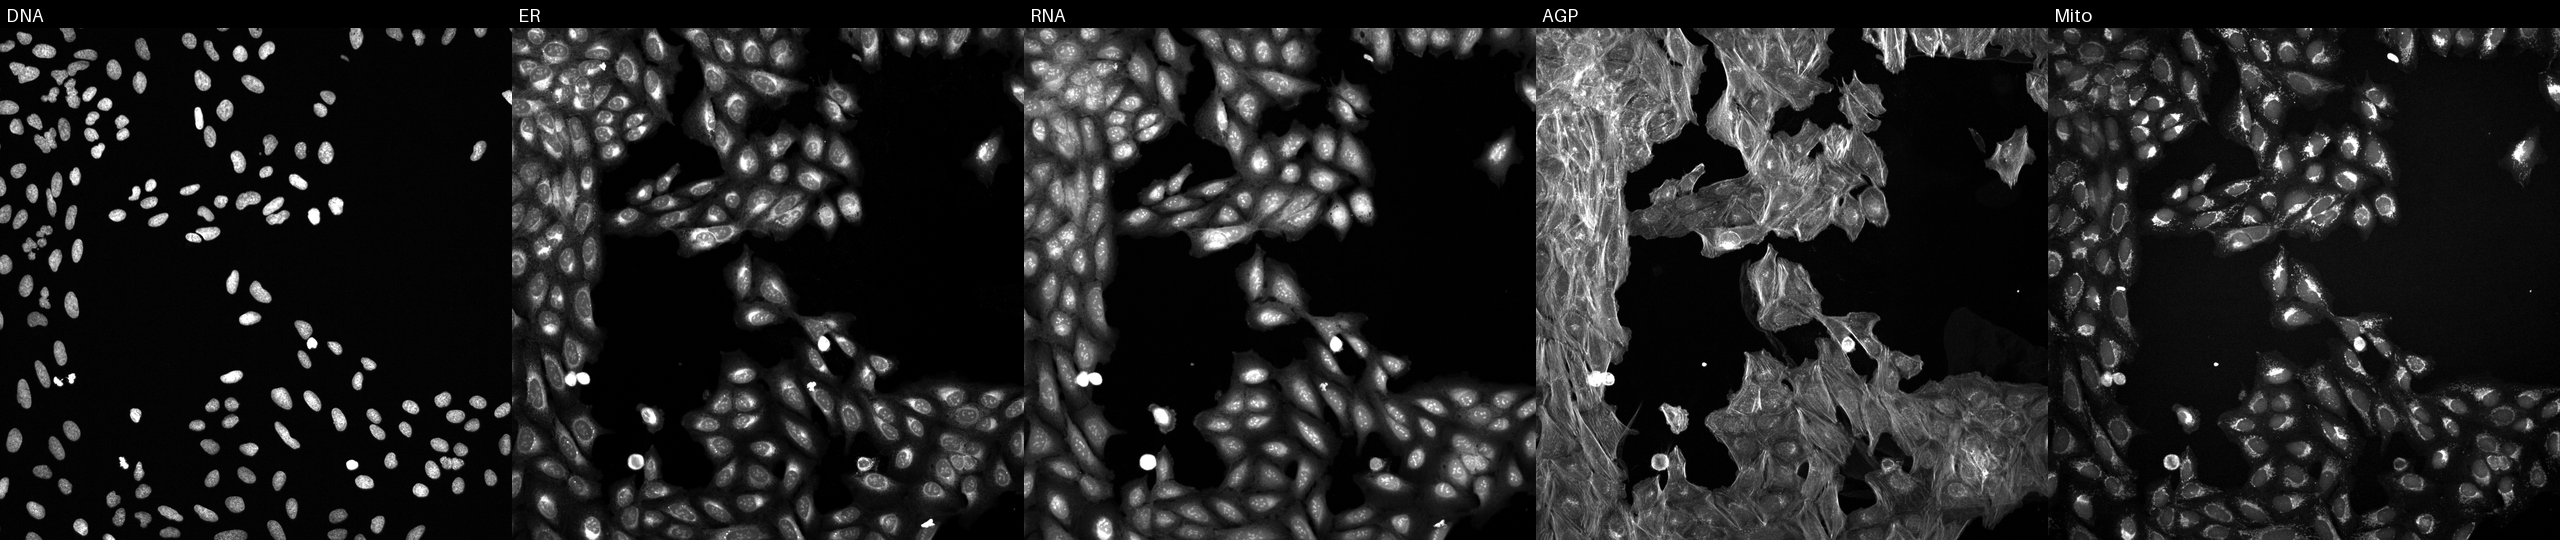
Five-channel Cell Painting image of U2OS cells treated with a small-molecule compound (InChIKey PYNXFZCZUAOOQC-UHFFFAOYSA-N) (JUMP id JCP2022_071811). Panels show, left to right, DNA, ER, RNA, AGP, and Mito. Source 6, plate 110000293081, well L18.